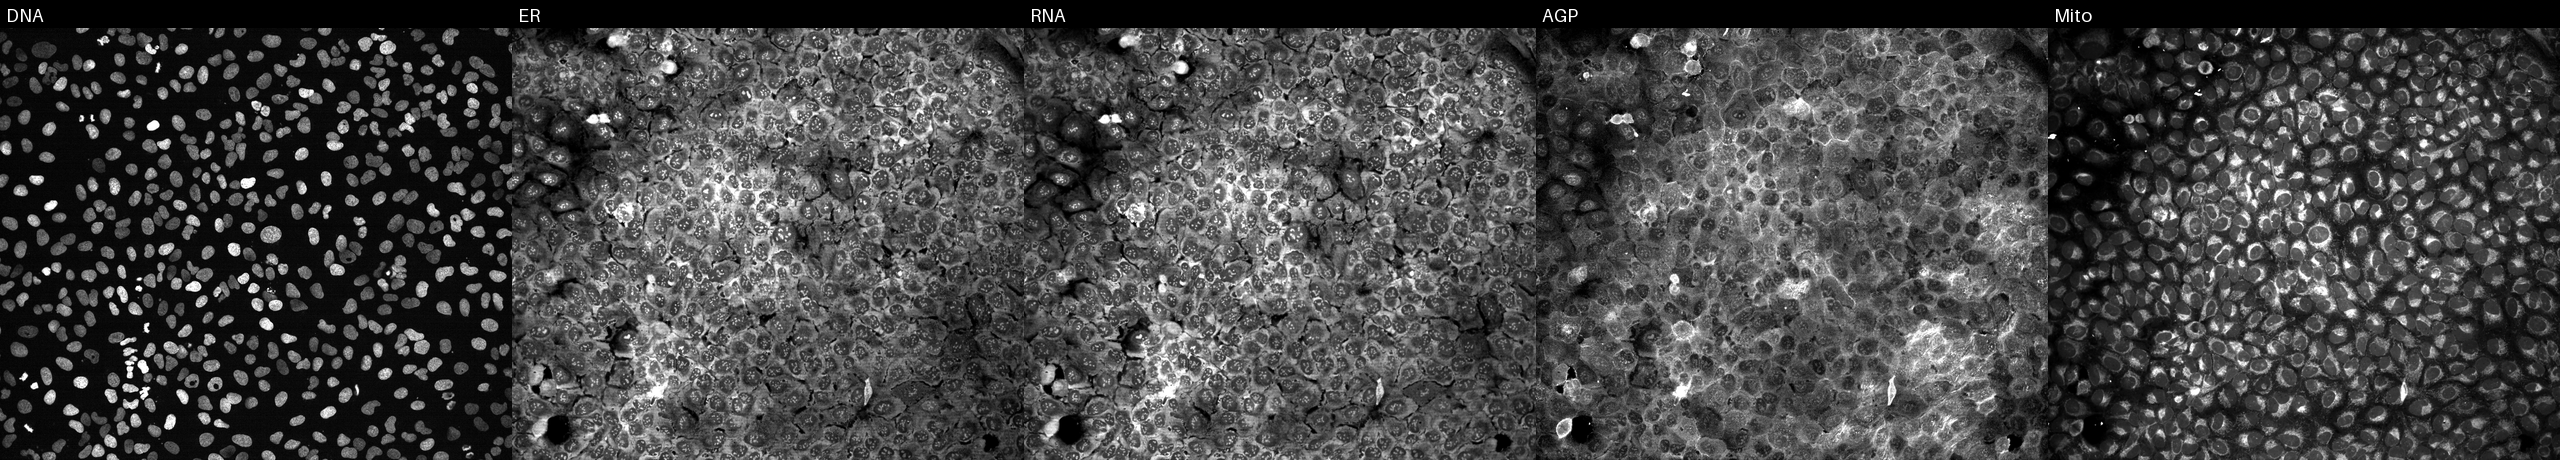
This image strip shows the five Cell Painting channels for a single field of U2OS cells with GOT1 knocked out by CRISPR (JUMP id JCP2022_802786). Panels show, left to right, DNA, ER, RNA, AGP, and Mito. Source 13, plate CP-CC9-R2-01, well K18.